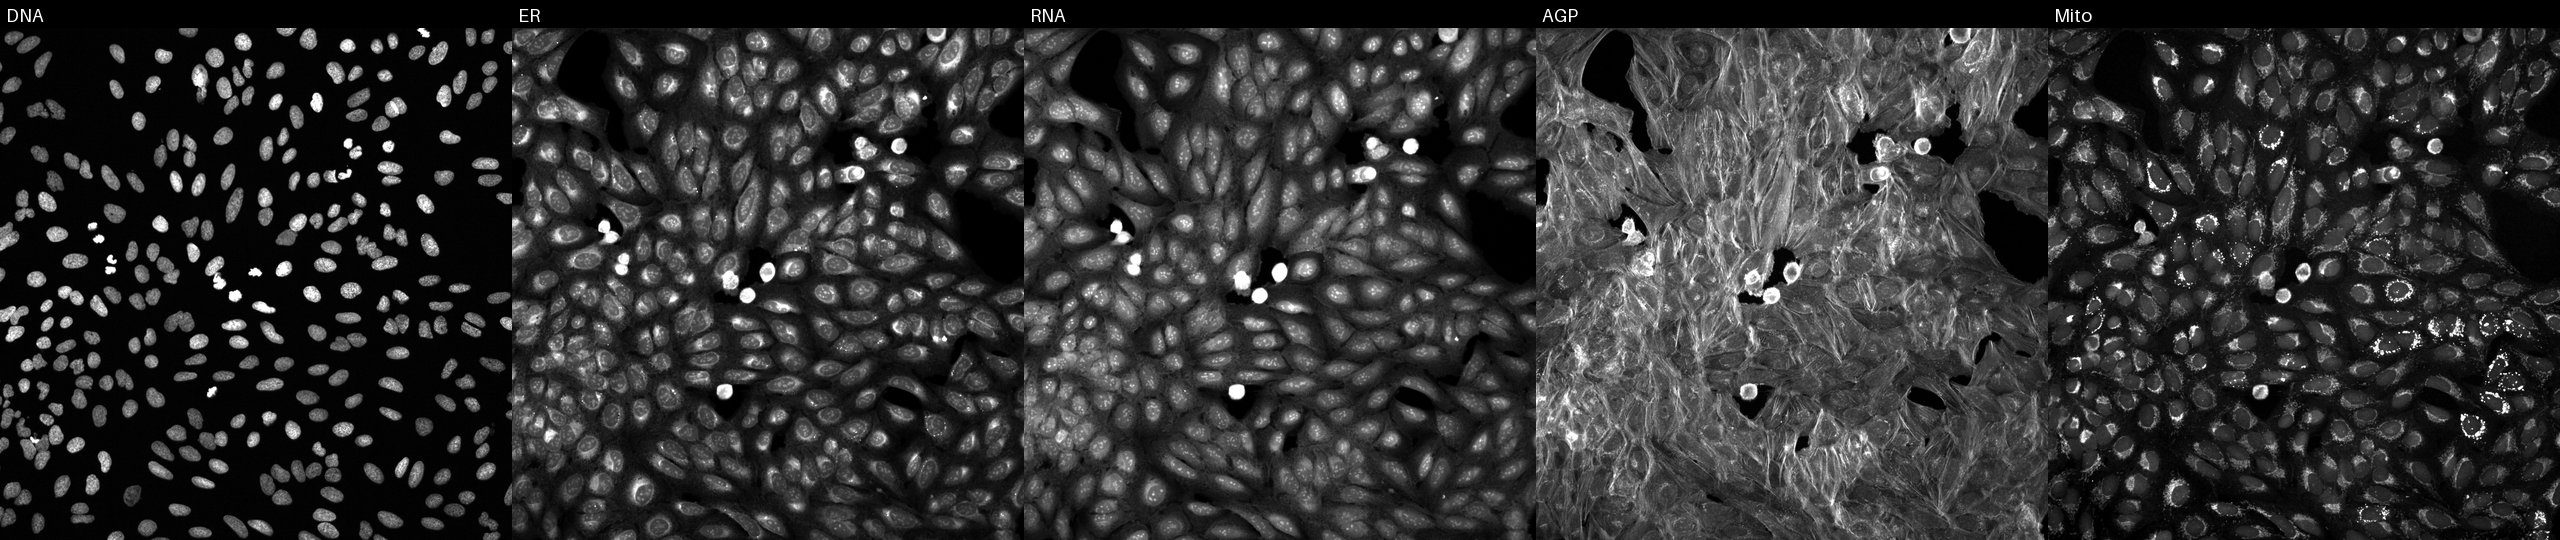
Five-channel Cell Painting image of U2OS cells treated with a small-molecule compound (InChIKey UYPNDUNQRYVTIH-UHFFFAOYSA-N) (JUMP id JCP2022_092372). From left to right: DNA, ER, RNA, AGP, and Mito.